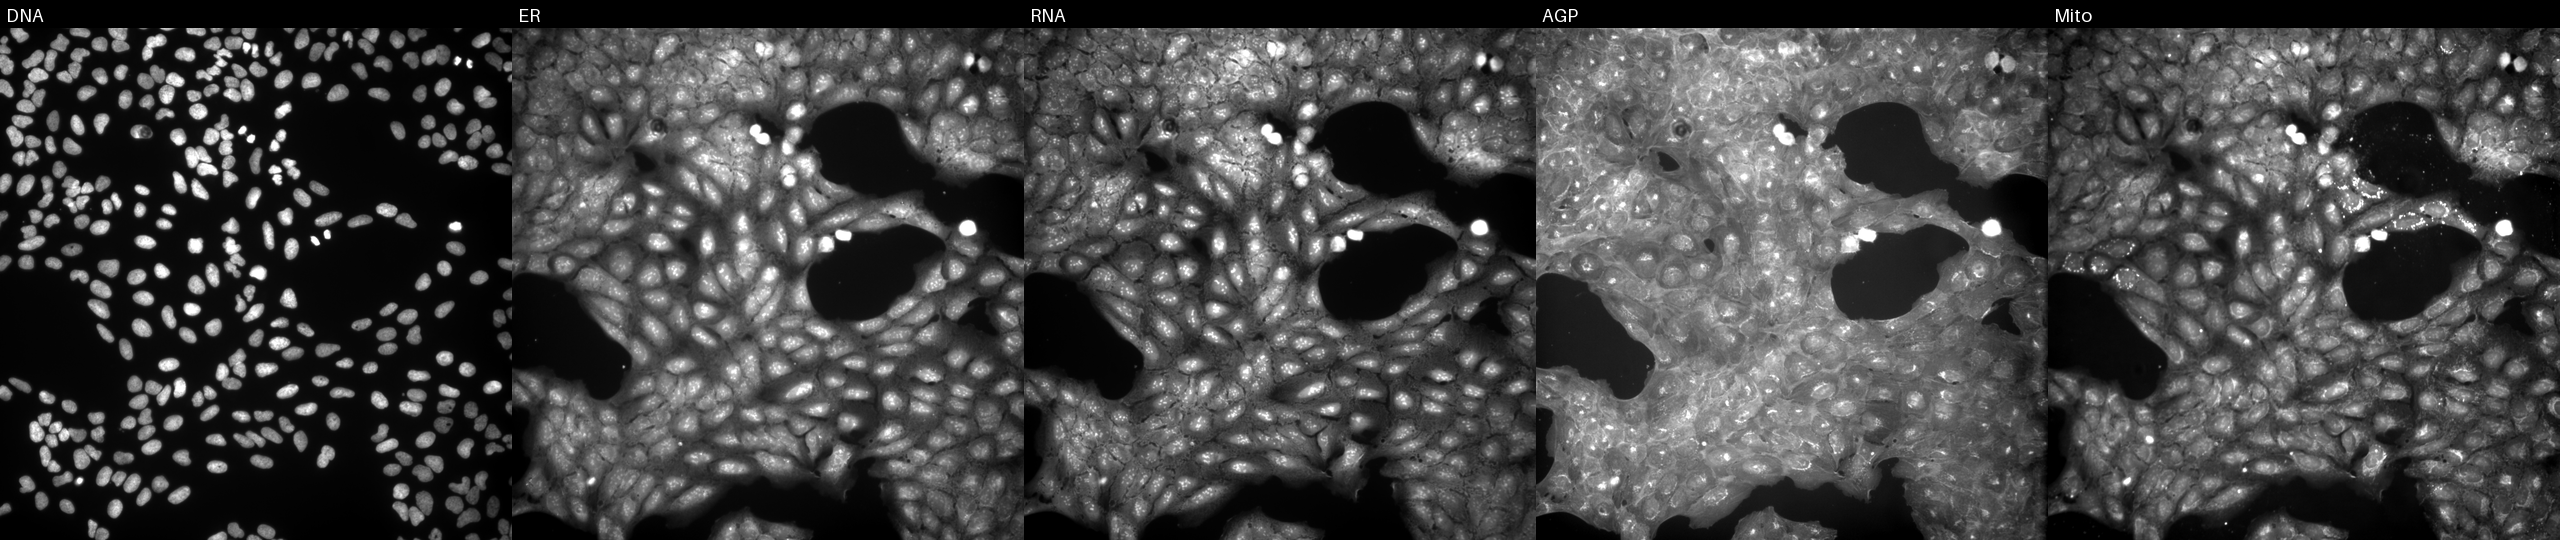
The five panels, left to right, show DNA (nuclei); ER (endoplasmic reticulum); RNA (nucleoli and cytoplasmic RNA); AGP (actin cytoskeleton, Golgi, and plasma membrane); Mito (mitochondria). U2OS osteosarcoma cells treated with a small-molecule compound (InChIKey HIJAWIFUJXNPOG-UHFFFAOYSA-N) [SMILES: Cc1ccccc1C(=O)Nn1cnc2ccccc2c1=O] (JUMP id JCP2022_030408). Cell Painting assay, JUMP-CP dataset.